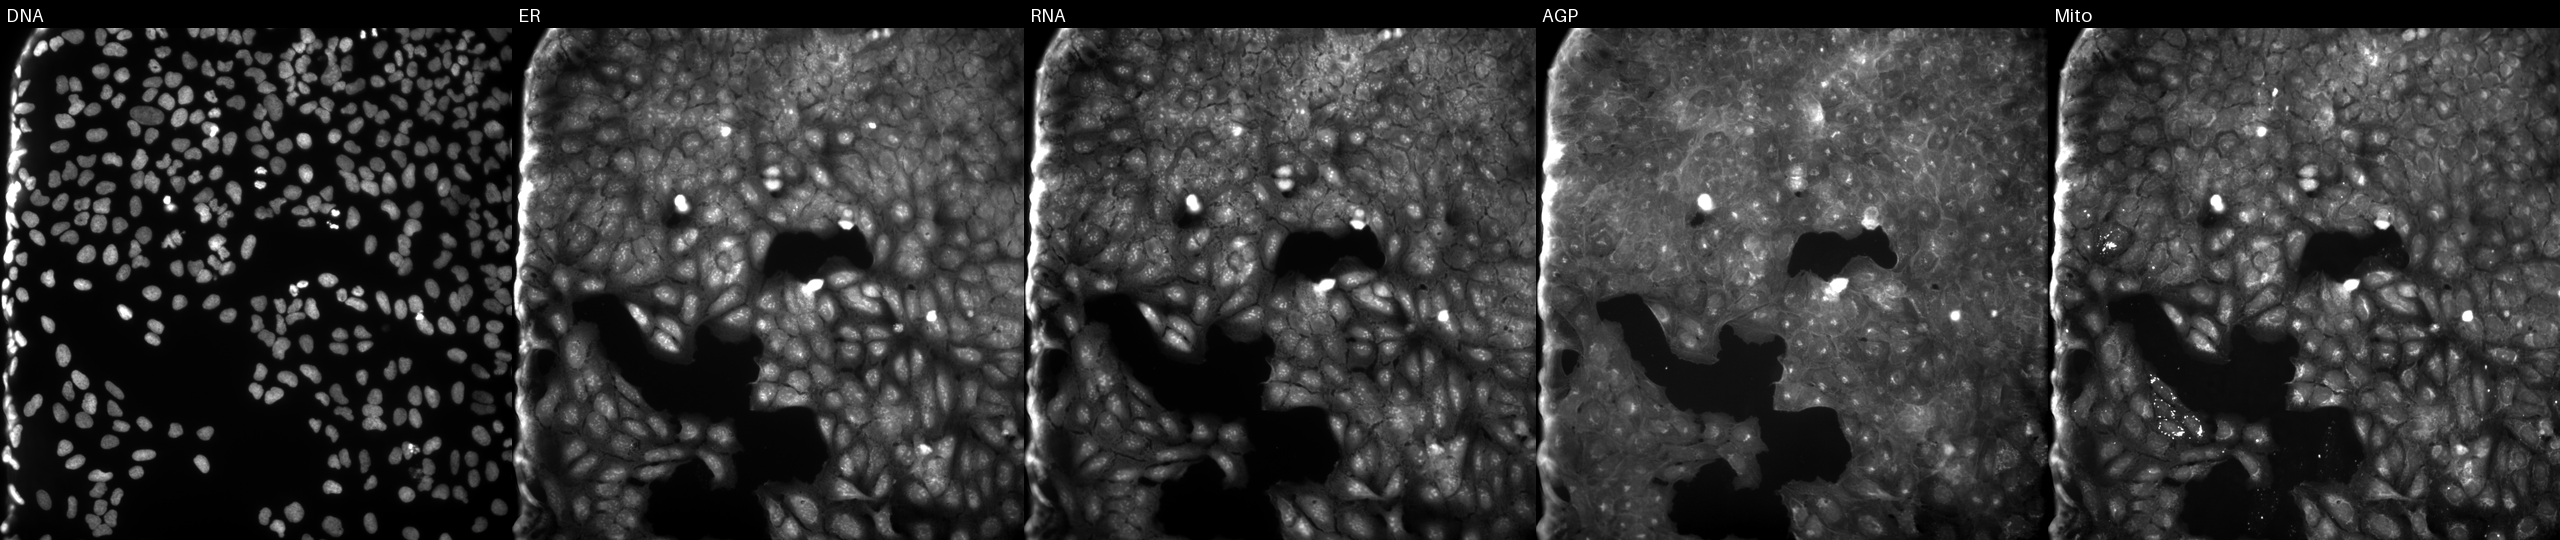
JUMP Cell Painting — COMPOUND plate. U2OS cells exposed to a small-molecule compound (JUMP id JCP2022_035801). Panels show, left to right, Hoechst 33342, concanavalin A, SYTO 14, phalloidin and WGA, MitoTracker.